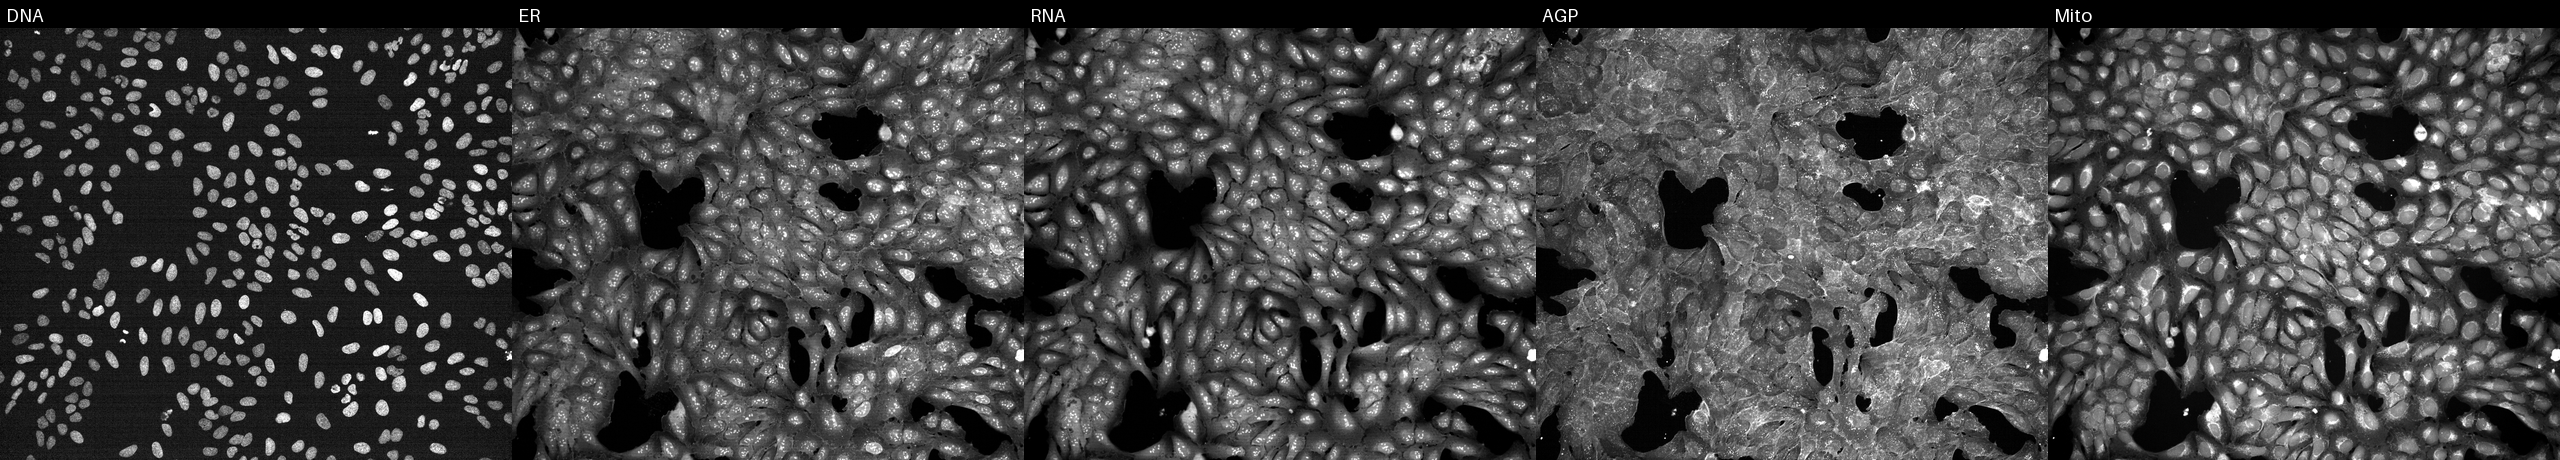
Five-channel Cell Painting image of U2OS cells exposed to a small-molecule compound (JUMP id JCP2022_024601). Panels show, left to right, DNA (nuclei); ER (endoplasmic reticulum); RNA (nucleoli and cytoplasmic RNA); AGP (actin cytoskeleton, Golgi, and plasma membrane); Mito (mitochondria).